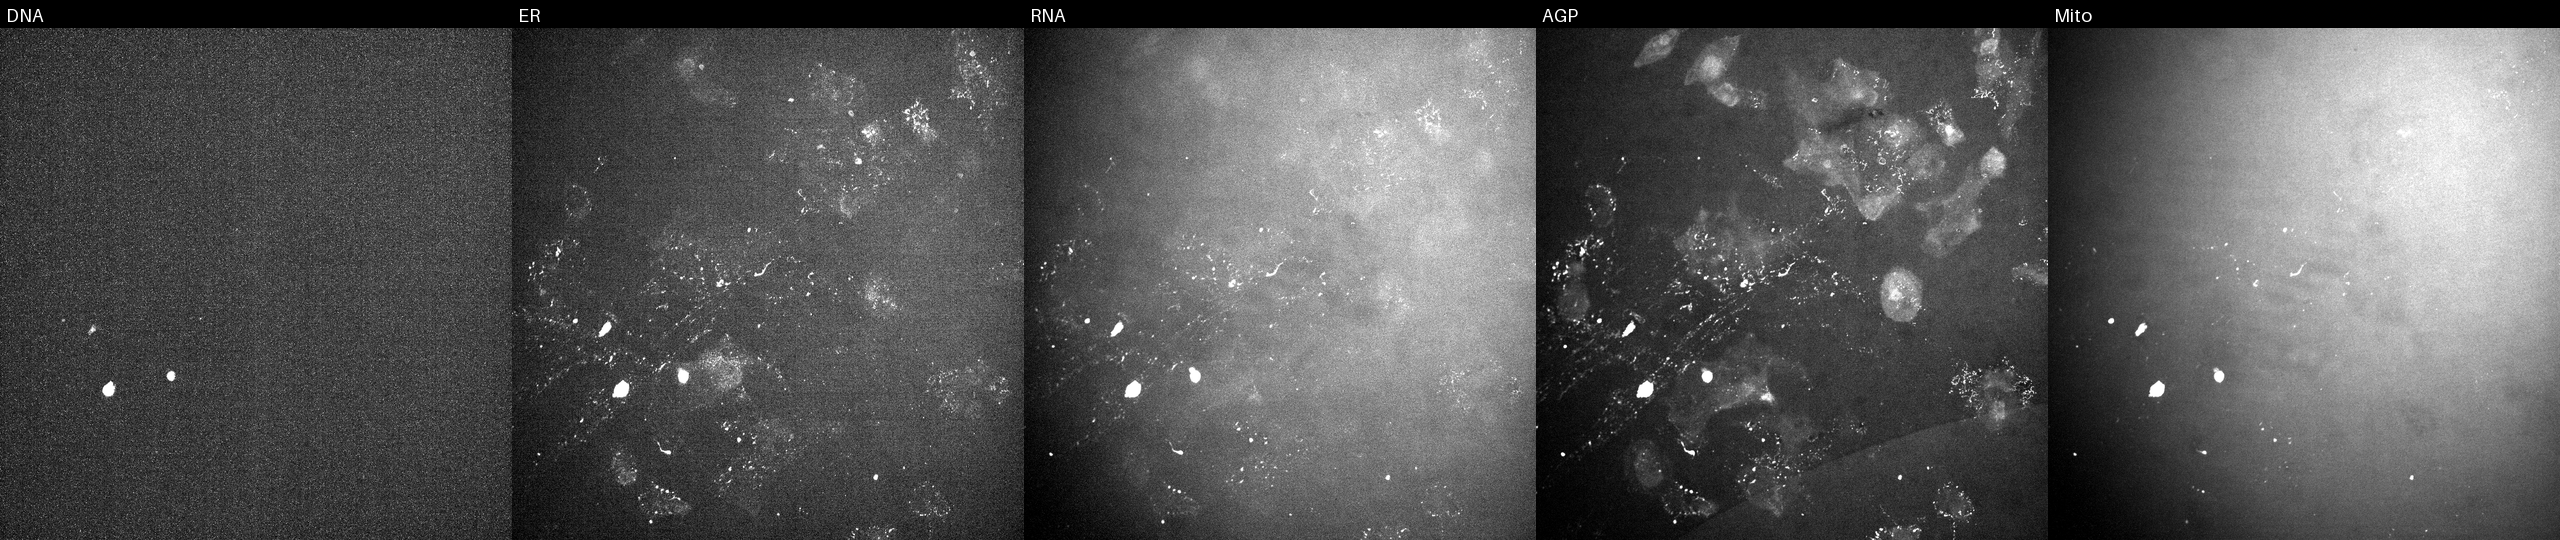
High-content fluorescence microscopy (Cell Painting). Cell line: U2OS. Perturbation: treated with a small-molecule compound. From left to right: DNA, ER, RNA, AGP, and Mito.